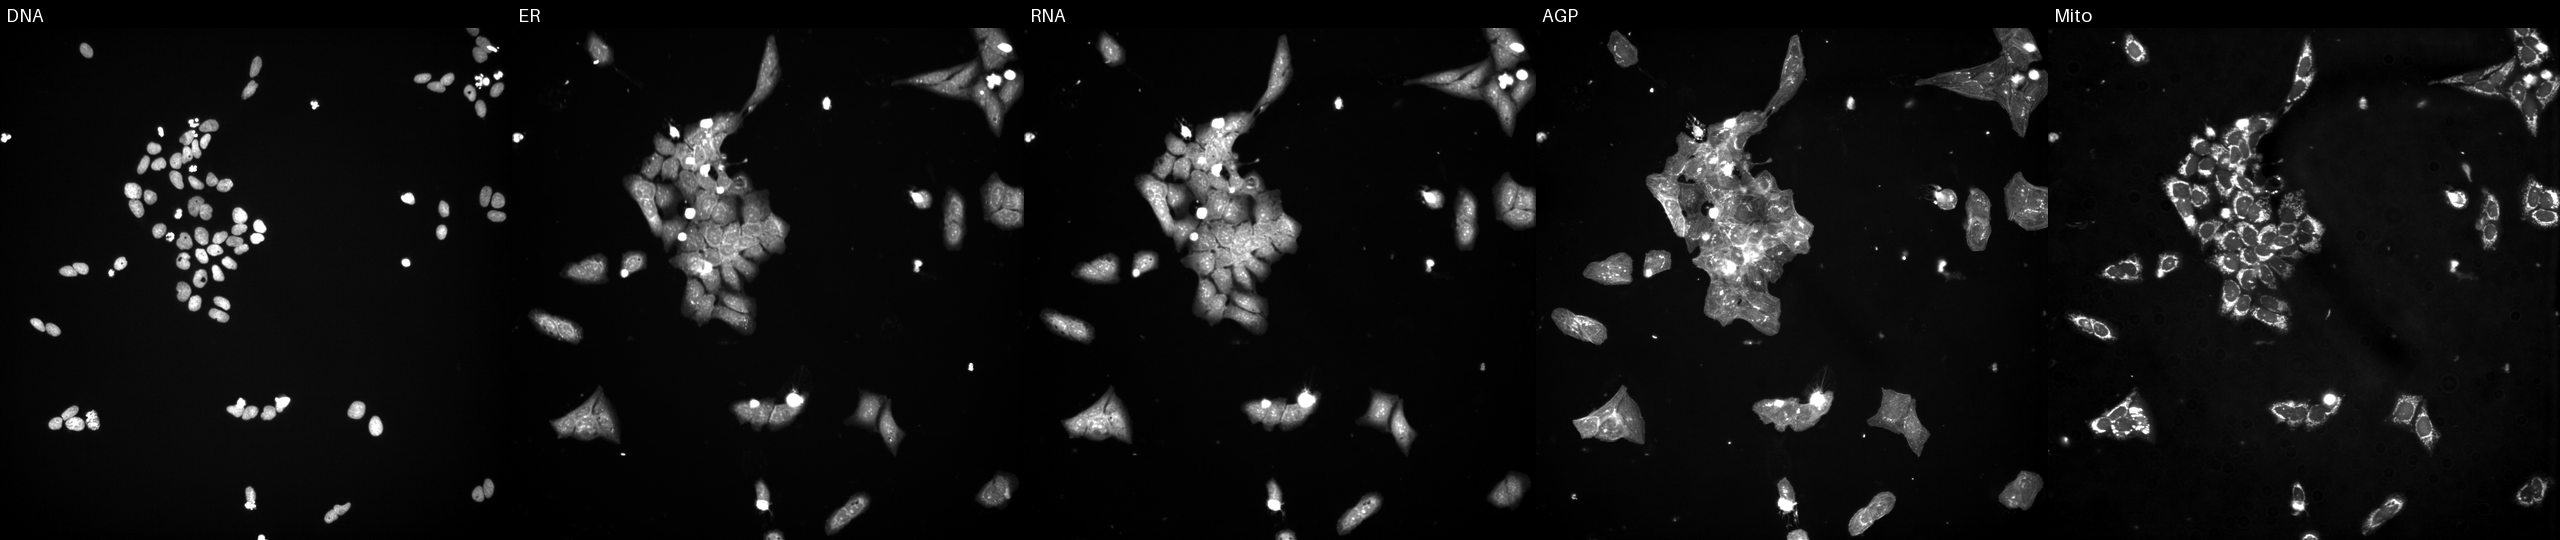
U2OS cells, Cell Painting assay, exposed to a small-molecule compound (InChIKey NVRXTLZYXZNATH-UHFFFAOYSA-N). Channels (left→right): DNA, ER, RNA, AGP, and Mito. Each panel is percentile-stretched 16-bit fluorescence.